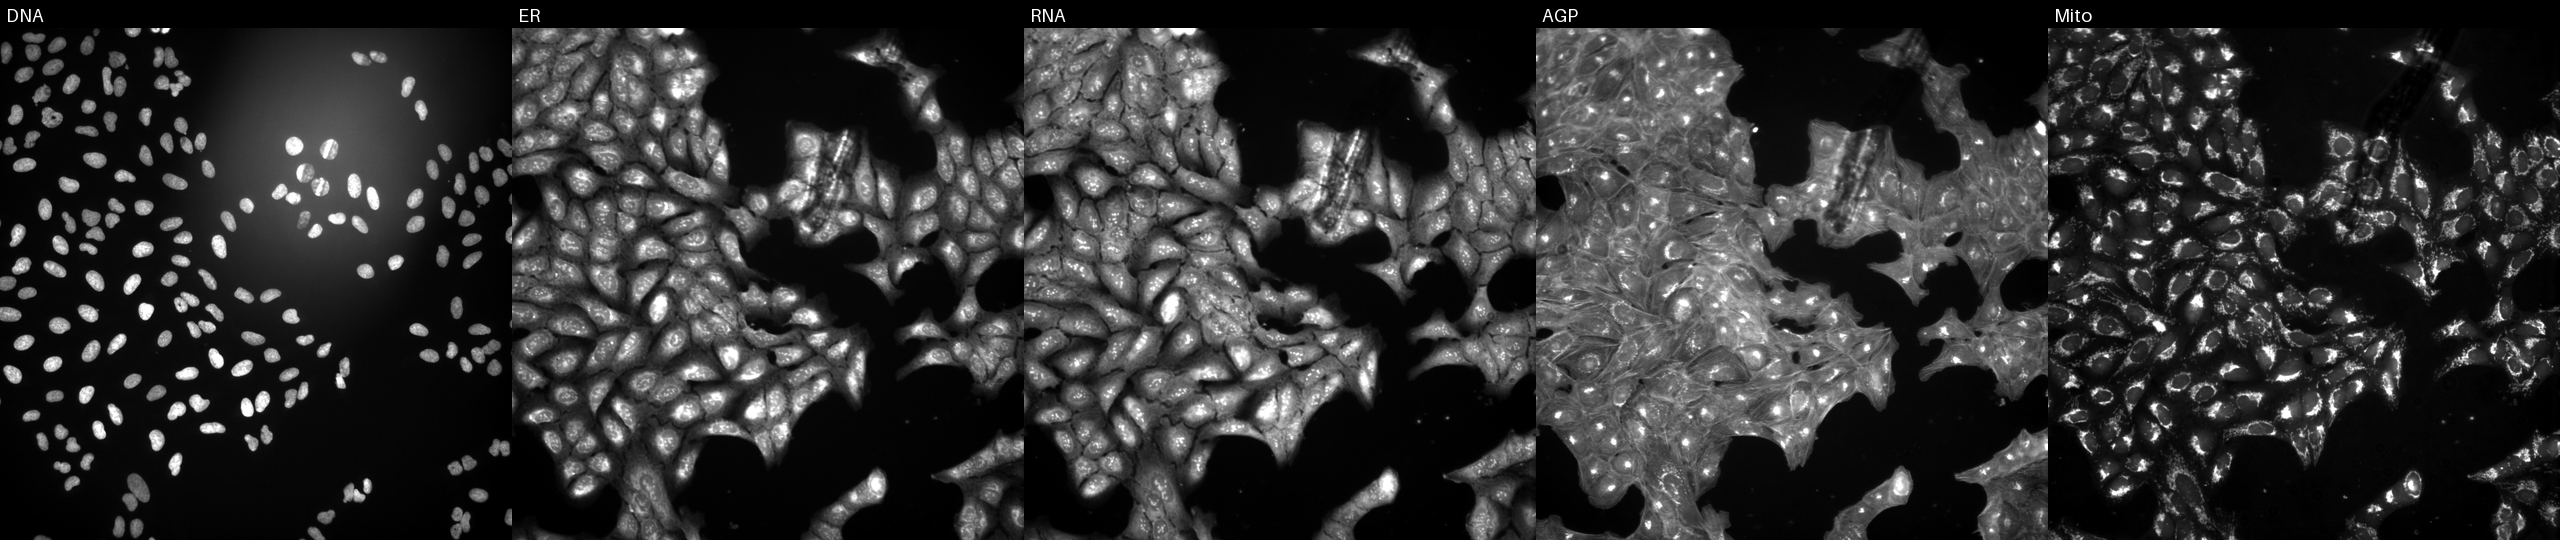
High-content fluorescence microscopy (Cell Painting). Cell line: U2OS. Perturbation: treated with a small-molecule compound (InChIKey XXPKVYVZDYHEMD-UHFFFAOYSA-N) (JUMP id JCP2022_106711). Panels show, left to right, Hoechst 33342, concanavalin A, SYTO 14, phalloidin and WGA, MitoTracker. Source 3, plate BR5867a3, well E18.